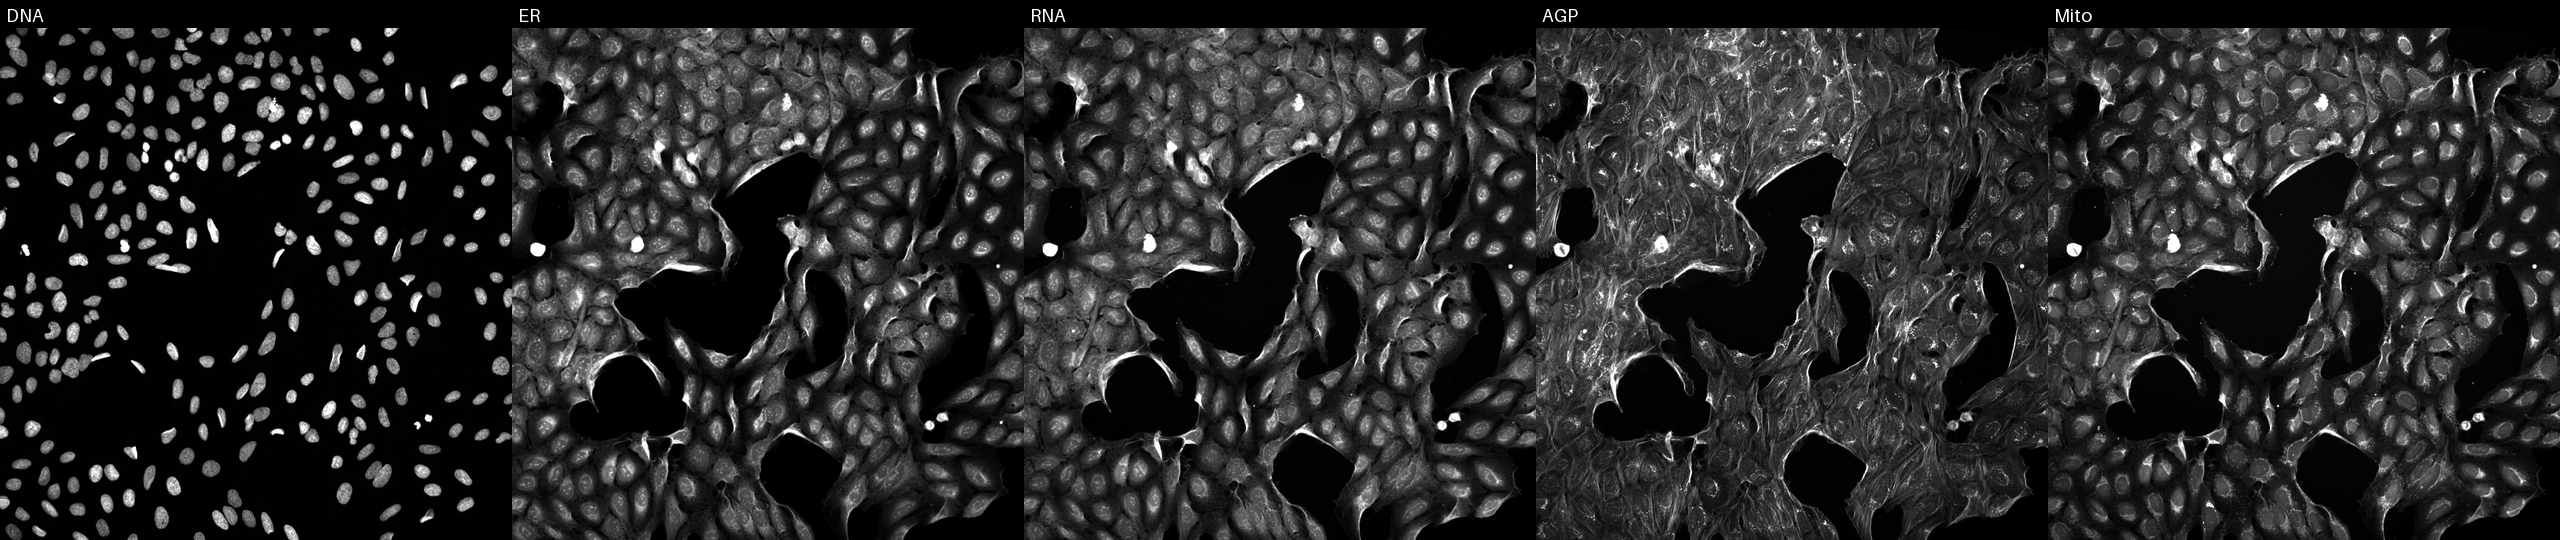
JUMP Cell Painting — COMPOUND plate. U2OS cells perturbed with a small-molecule compound (InChIKey DWETUSXEQPENAB-UHFFFAOYSA-N). Panels show, left to right, DNA, ER, RNA, AGP, and Mito.